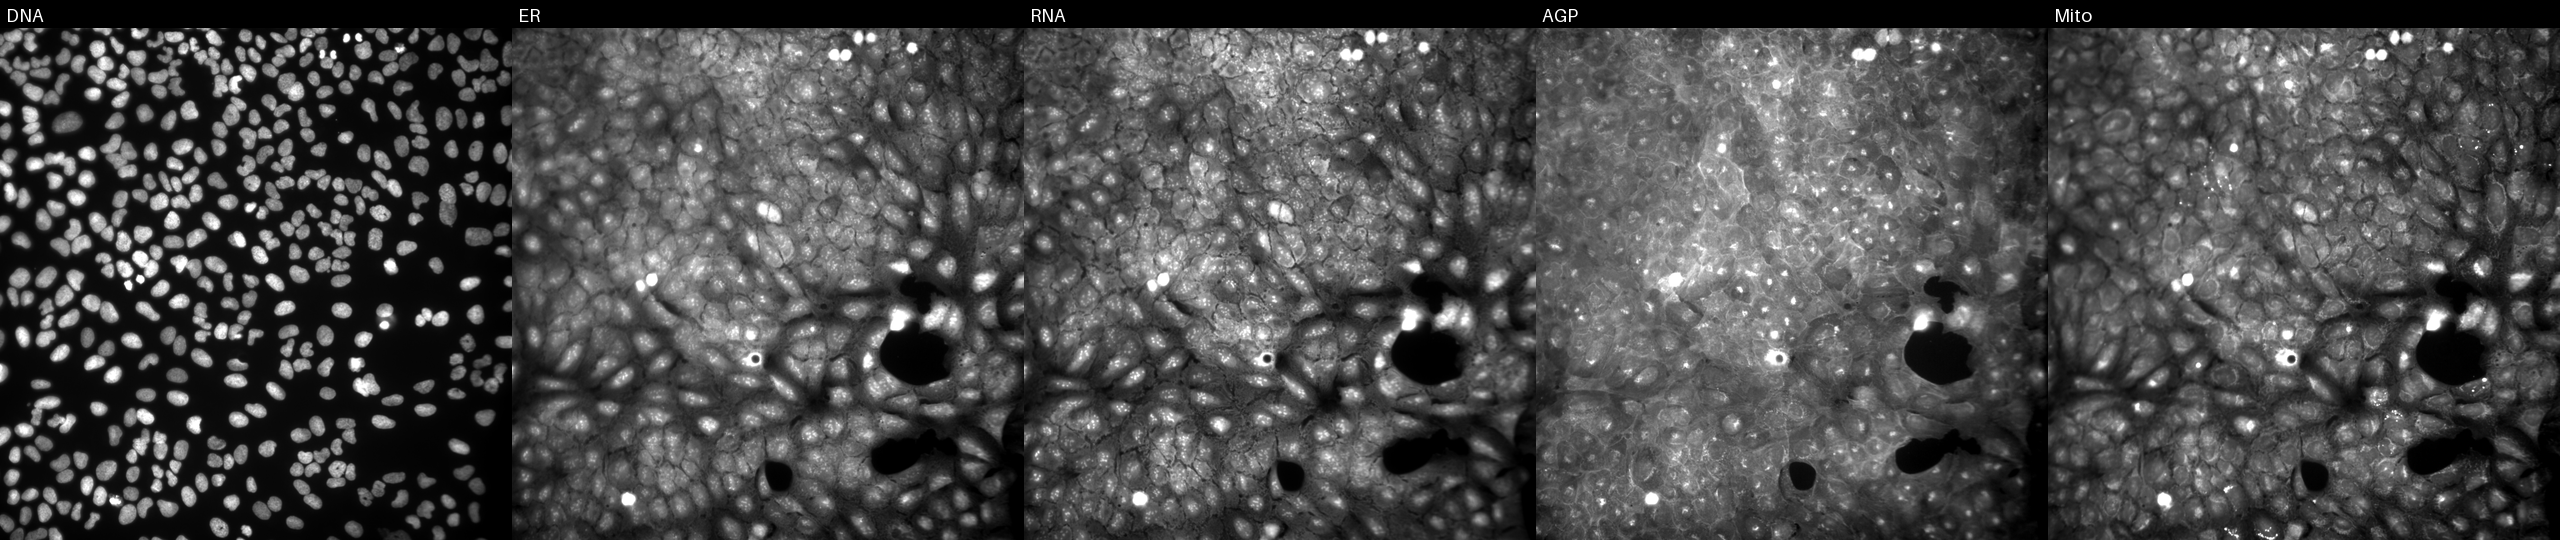
This image strip shows the five Cell Painting channels for a single field of U2OS cells perturbed with a small-molecule compound (InChIKey JGJZFVYMUWFRMZ-UHFFFAOYSA-N). Panels show, left to right, Hoechst 33342, concanavalin A, SYTO 14, phalloidin and WGA, MitoTracker.